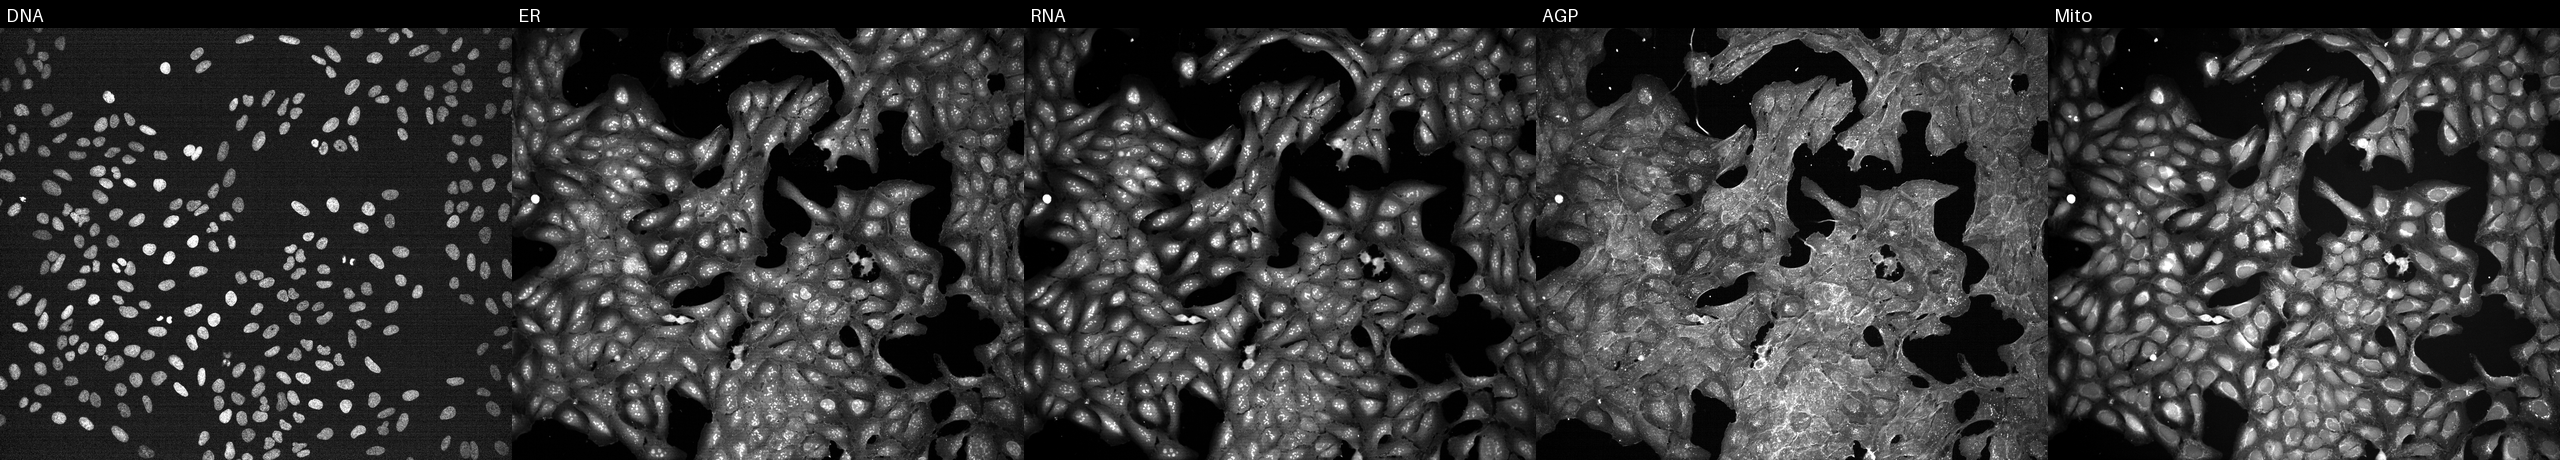
Channels (left→right): DNA (nuclei); ER (endoplasmic reticulum); RNA (nucleoli and cytoplasmic RNA); AGP (actin cytoskeleton, Golgi, and plasma membrane); Mito (mitochondria). U2OS osteosarcoma cells exposed to a small-molecule compound [SMILES: COc1ccc(OC)c2c(=S)c3ccccc3[nH]c12] (JUMP id JCP2022_044197). Cell Painting assay, JUMP-CP dataset.